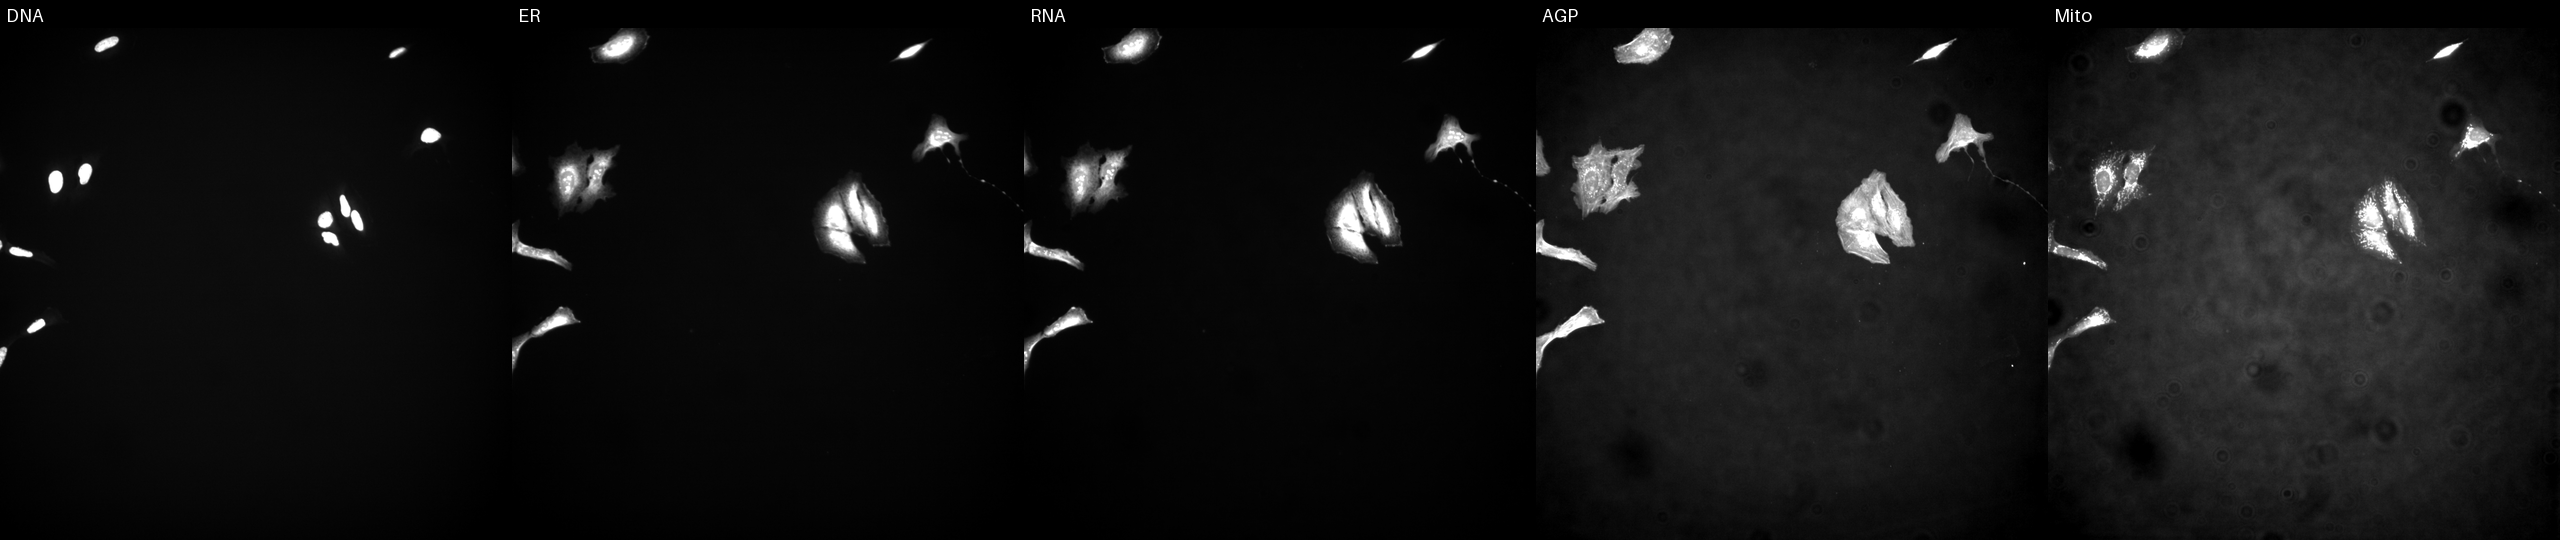
Channels (left→right): Hoechst 33342, concanavalin A, SYTO 14, phalloidin and WGA, MitoTracker. U2OS osteosarcoma cells with PSG11 overexpressed (ORF) (JUMP id JCP2022_906358). Cell Painting assay, JUMP-CP dataset.